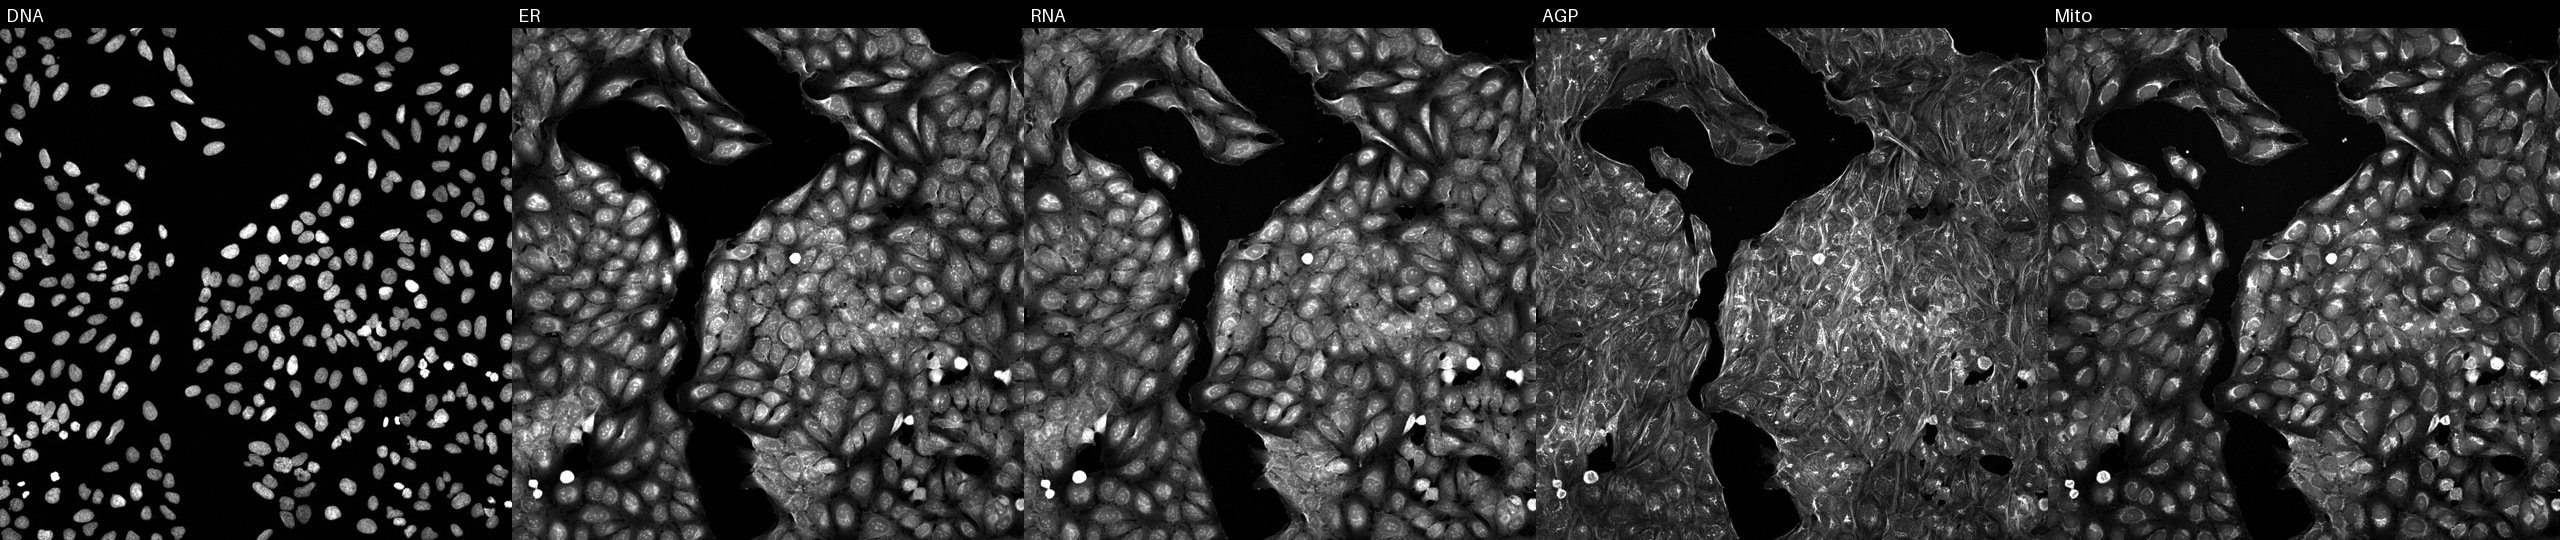
Panels show, left to right, DNA, ER, RNA, AGP, and Mito. U2OS osteosarcoma cells perturbed with a small-molecule compound (InChIKey UUXZNKYBDLMHSX-UHFFFAOYSA-N) (JUMP id JCP2022_091742). Cell Painting assay, JUMP-CP dataset.